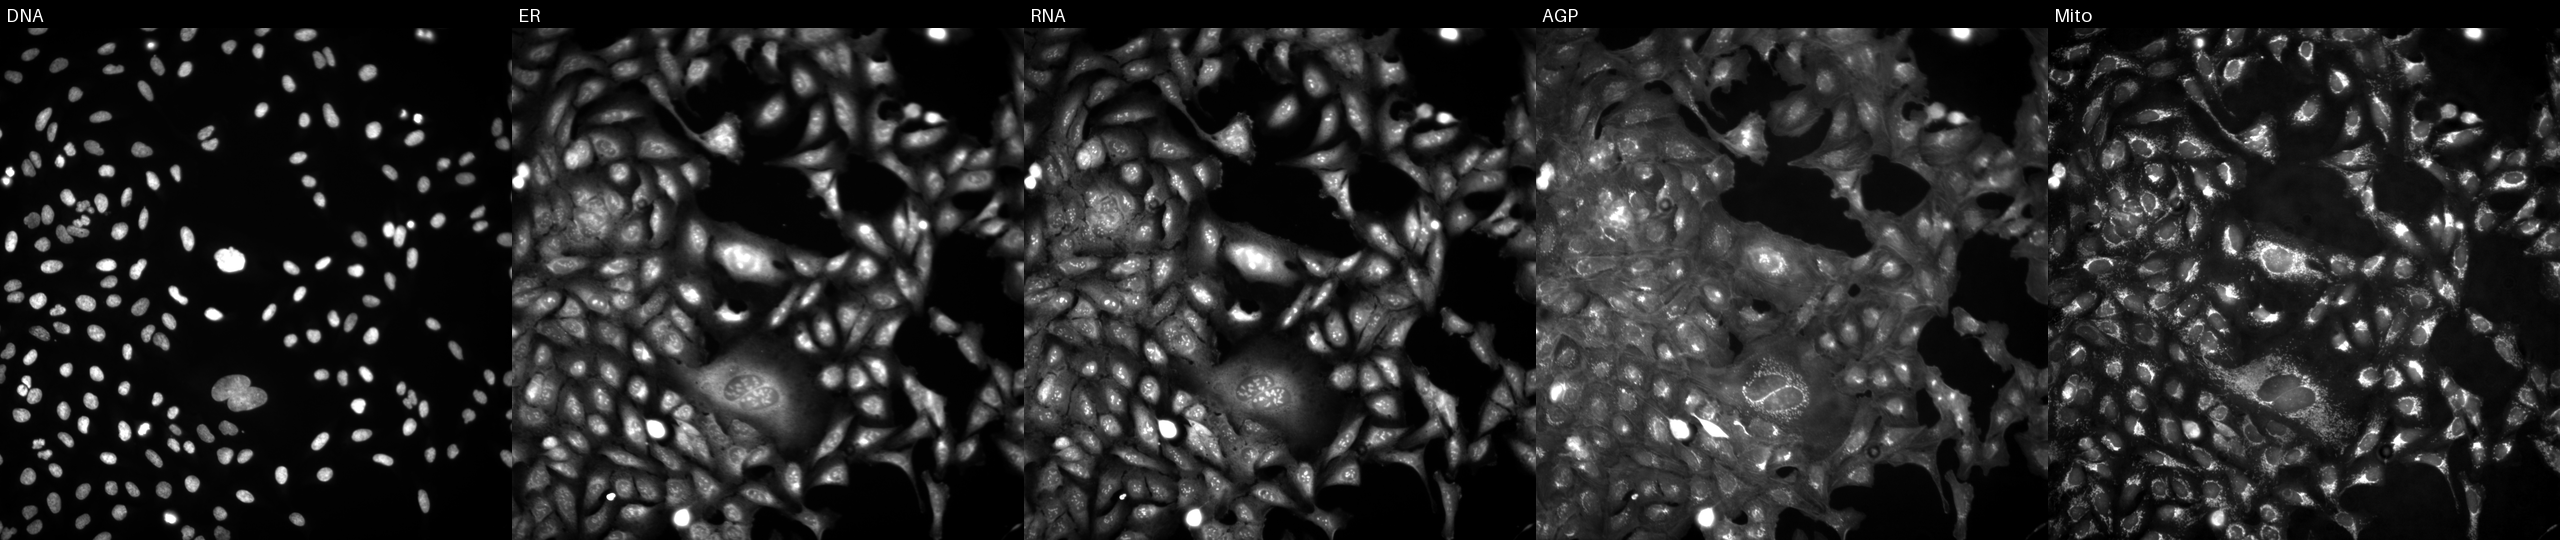
This image strip shows the five Cell Painting channels for a single field of U2OS cells untreated (empty-well control) (JUMP id JCP2022_999999). Channels (left→right): Hoechst 33342, concanavalin A, SYTO 14, phalloidin and WGA, MitoTracker. Source 4, plate BR00124793, well E15.